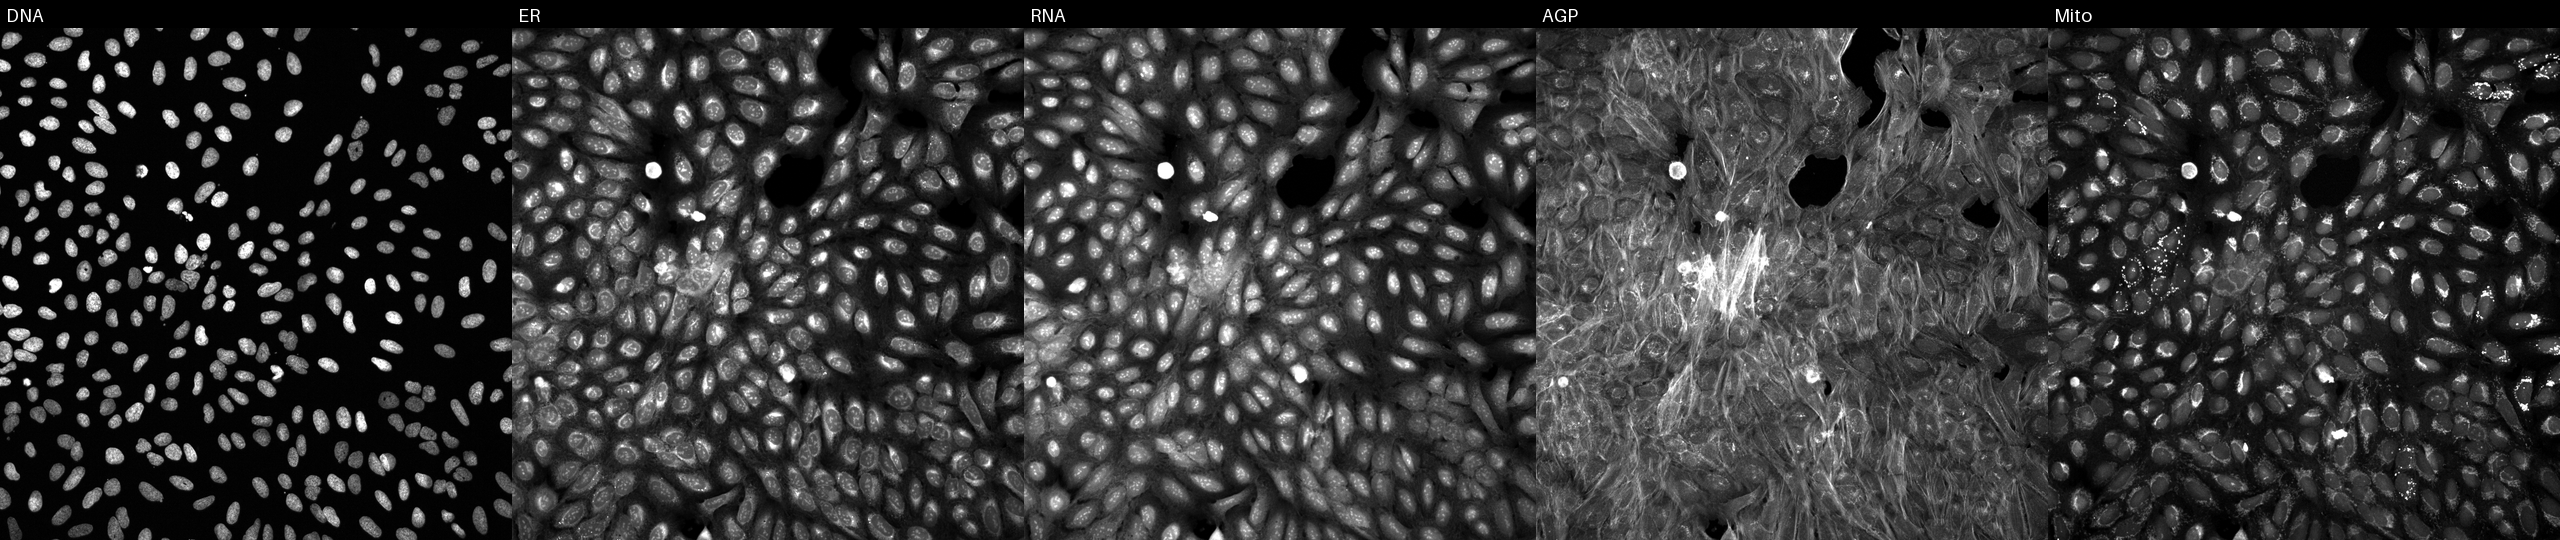
U2OS cells, Cell Painting assay, treated with a small-molecule compound. The five panels, left to right, show DNA, ER, RNA, AGP, and Mito. Each panel is percentile-stretched 16-bit fluorescence. Source 6, plate 110000294901, well L02.